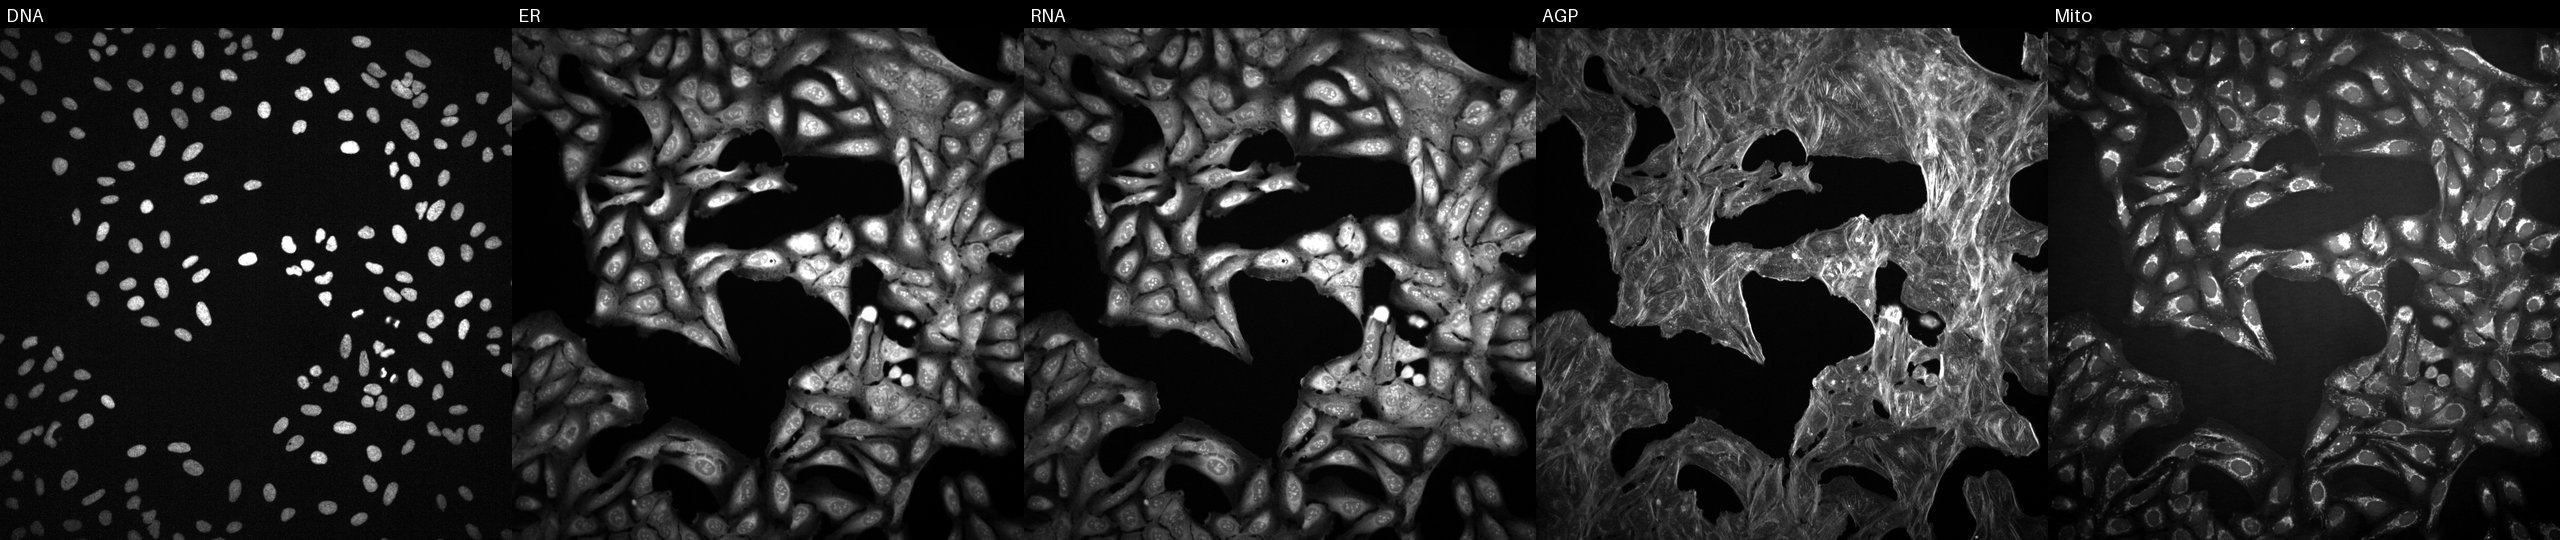
JUMP Cell Painting — TARGET2 plate. U2OS cells perturbed with a small-molecule compound (InChIKey MVCQKIKWYUURMU-UHFFFAOYSA-N). From left to right: DNA, ER, RNA, AGP, and Mito. Source 2, plate 1053597936, well G11.